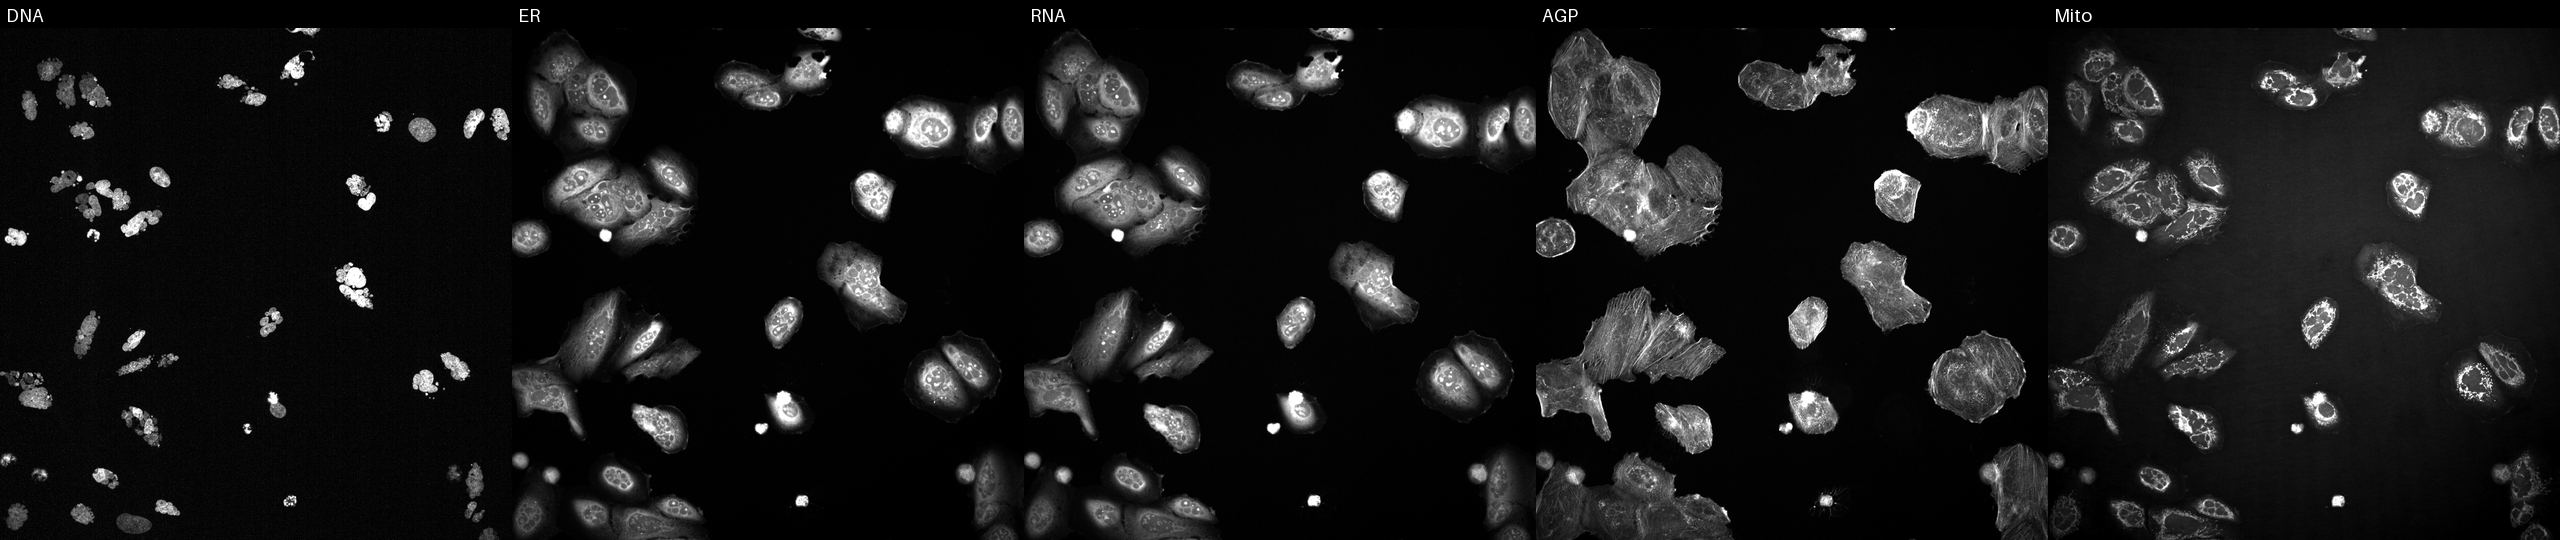
This image strip shows the five Cell Painting channels for a single field of U2OS cells exposed to a small-molecule compound (InChIKey QXRSDHAAWVKZLJ-UHFFFAOYSA-N) (JUMP id JCP2022_076573). From left to right: DNA (nuclei); ER (endoplasmic reticulum); RNA (nucleoli and cytoplasmic RNA); AGP (actin cytoskeleton, Golgi, and plasma membrane); Mito (mitochondria). Source 2, plate 1053600674, well D10.